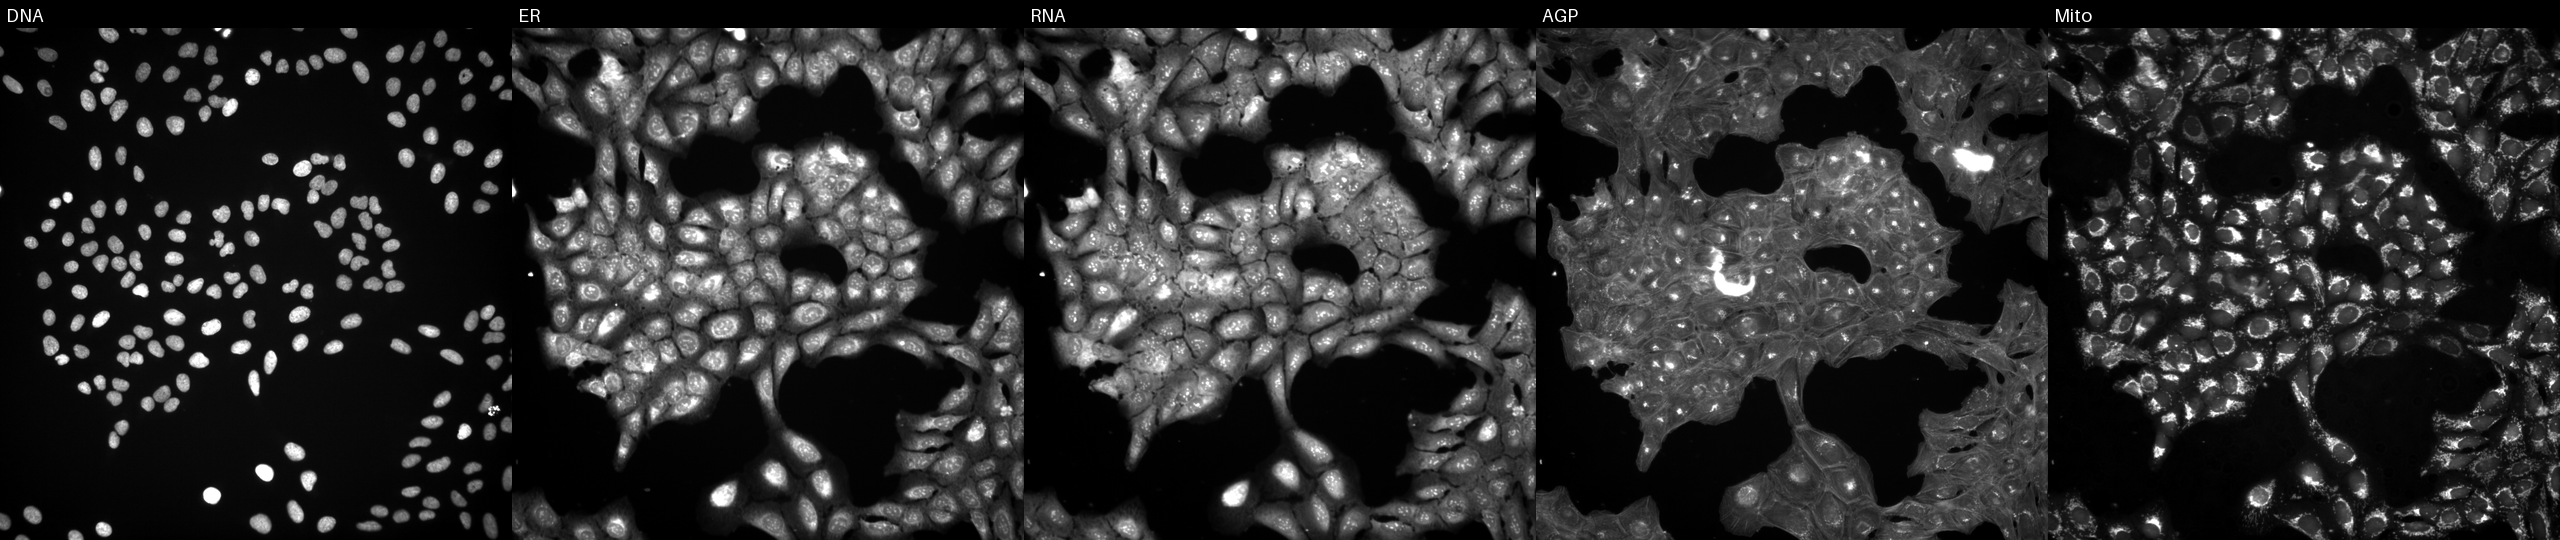
U2OS cells, Cell Painting assay, treated with a small-molecule compound (InChIKey JJJGXICJWHMTIF-UHFFFAOYSA-N). Panels show, left to right, DNA (nuclei); ER (endoplasmic reticulum); RNA (nucleoli and cytoplasmic RNA); AGP (actin cytoskeleton, Golgi, and plasma membrane); Mito (mitochondria). Each panel is percentile-stretched 16-bit fluorescence.